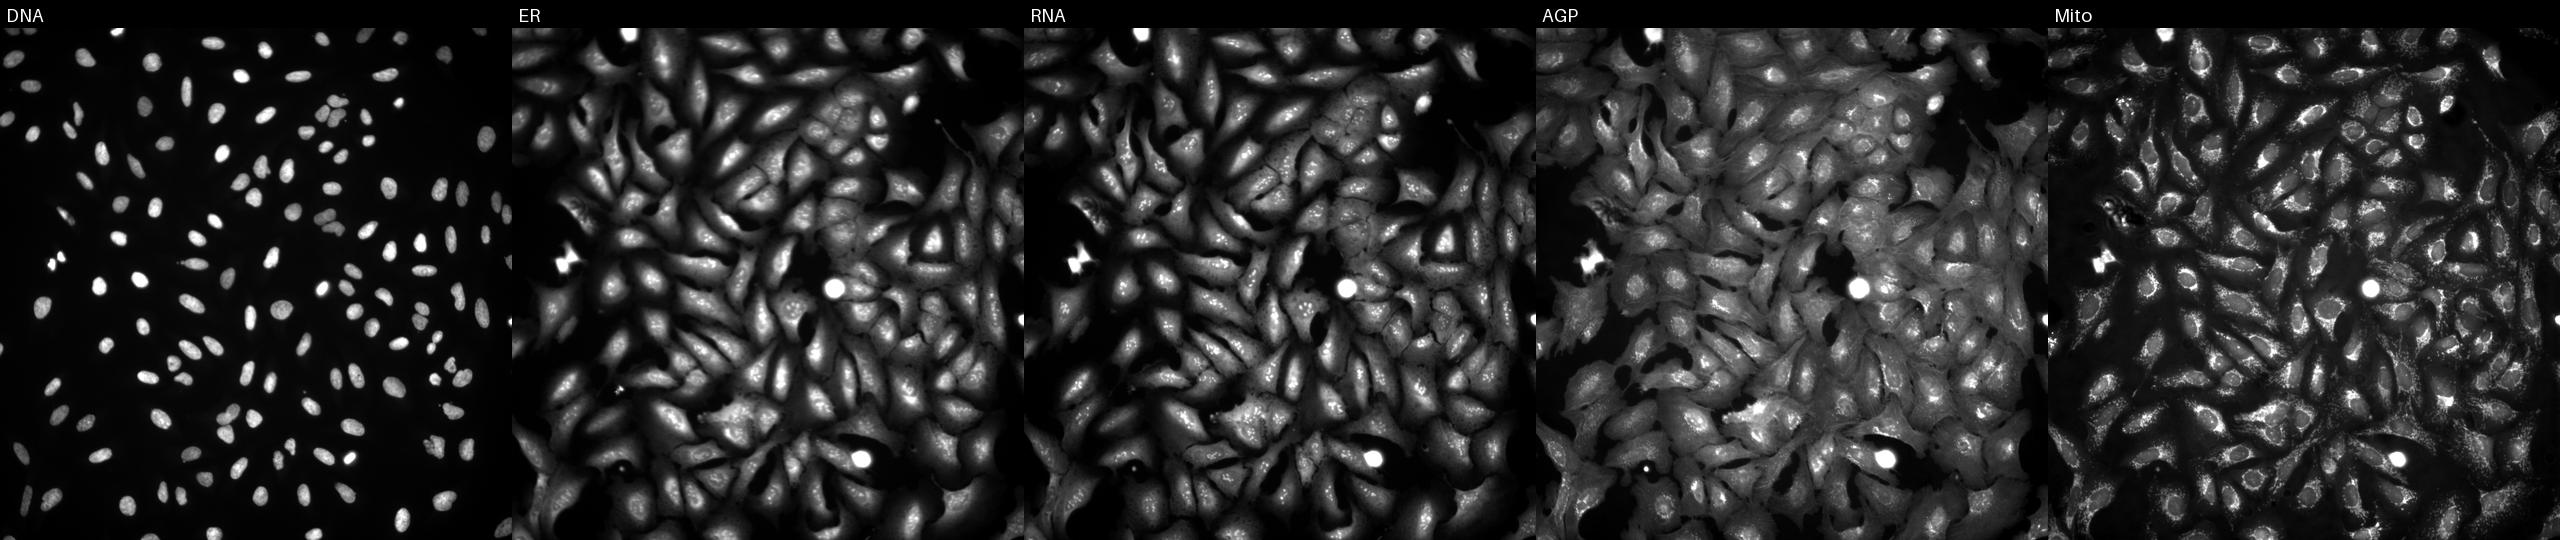
JUMP Cell Painting — ORF plate. U2OS cells transduced with an ORF construct for CRYAB. Channels (left→right): DNA, ER, RNA, AGP, and Mito.